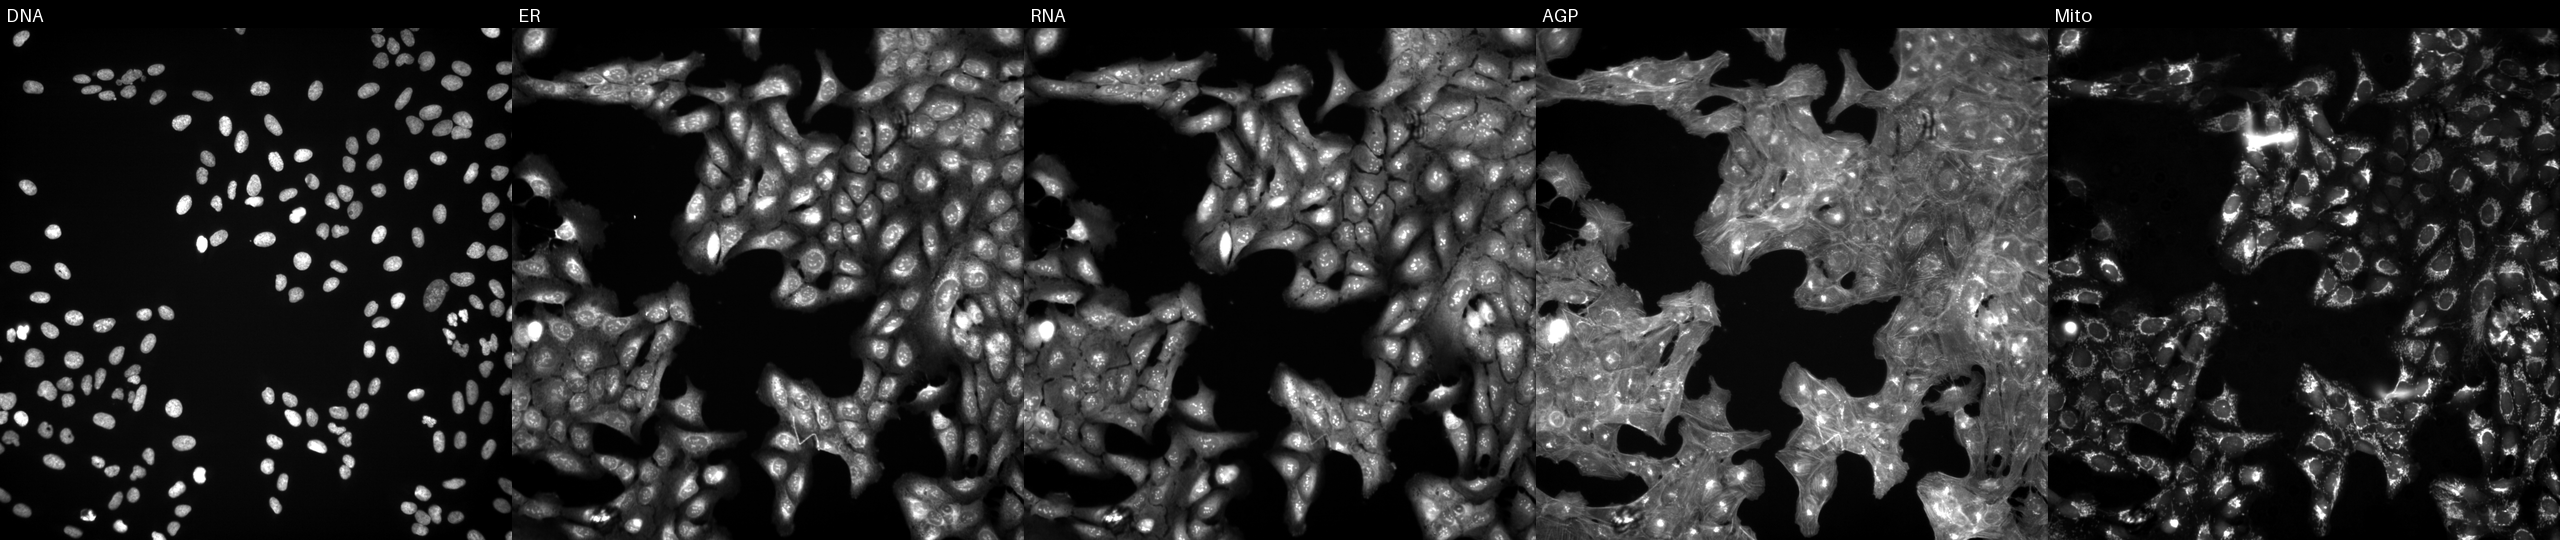
This image strip shows the five Cell Painting channels for a single field of U2OS cells perturbed with a small-molecule compound (InChIKey NUKYPUAOHBNCPY-UHFFFAOYSA-N) (JUMP id JCP2022_061437). The five panels, left to right, show DNA, ER, RNA, AGP, and Mito. Source 3, plate JCPQC051, well B18.